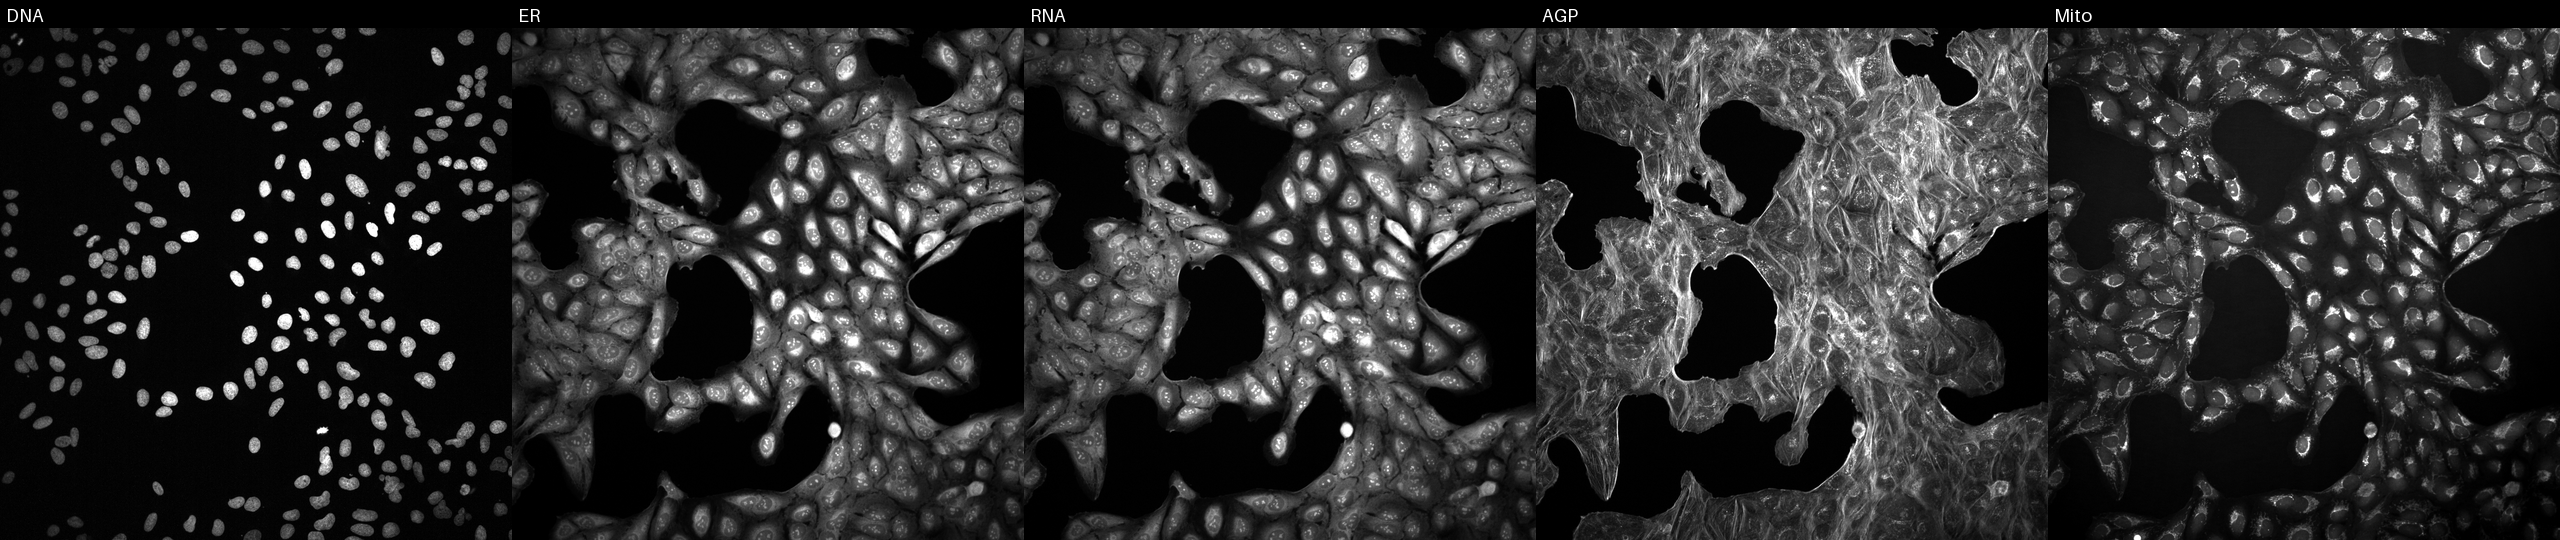
This image strip shows the five Cell Painting channels for a single field of U2OS cells exposed to DMSO alone as a negative control (JUMP id JCP2022_033924). The five panels, left to right, show Hoechst 33342, concanavalin A, SYTO 14, phalloidin and WGA, MitoTracker. Source 2, plate 1053597936, well F24.